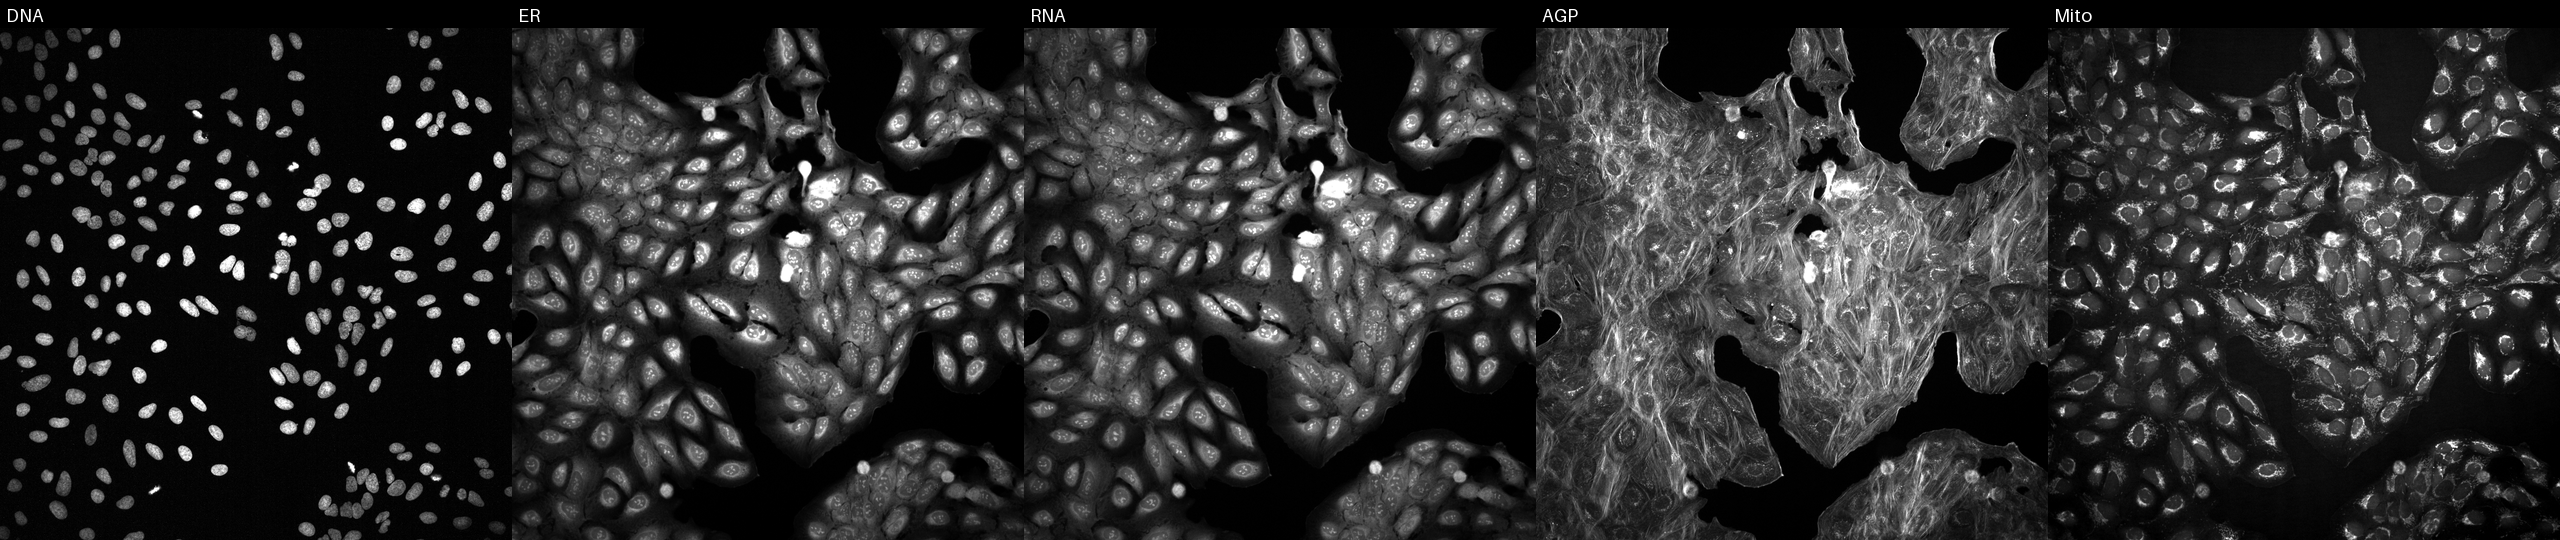
JUMP Cell Painting — COMPOUND plate. U2OS cells with an unidentified perturbation (not annotated in JUMP metadata). From left to right: DNA, ER, RNA, AGP, and Mito.